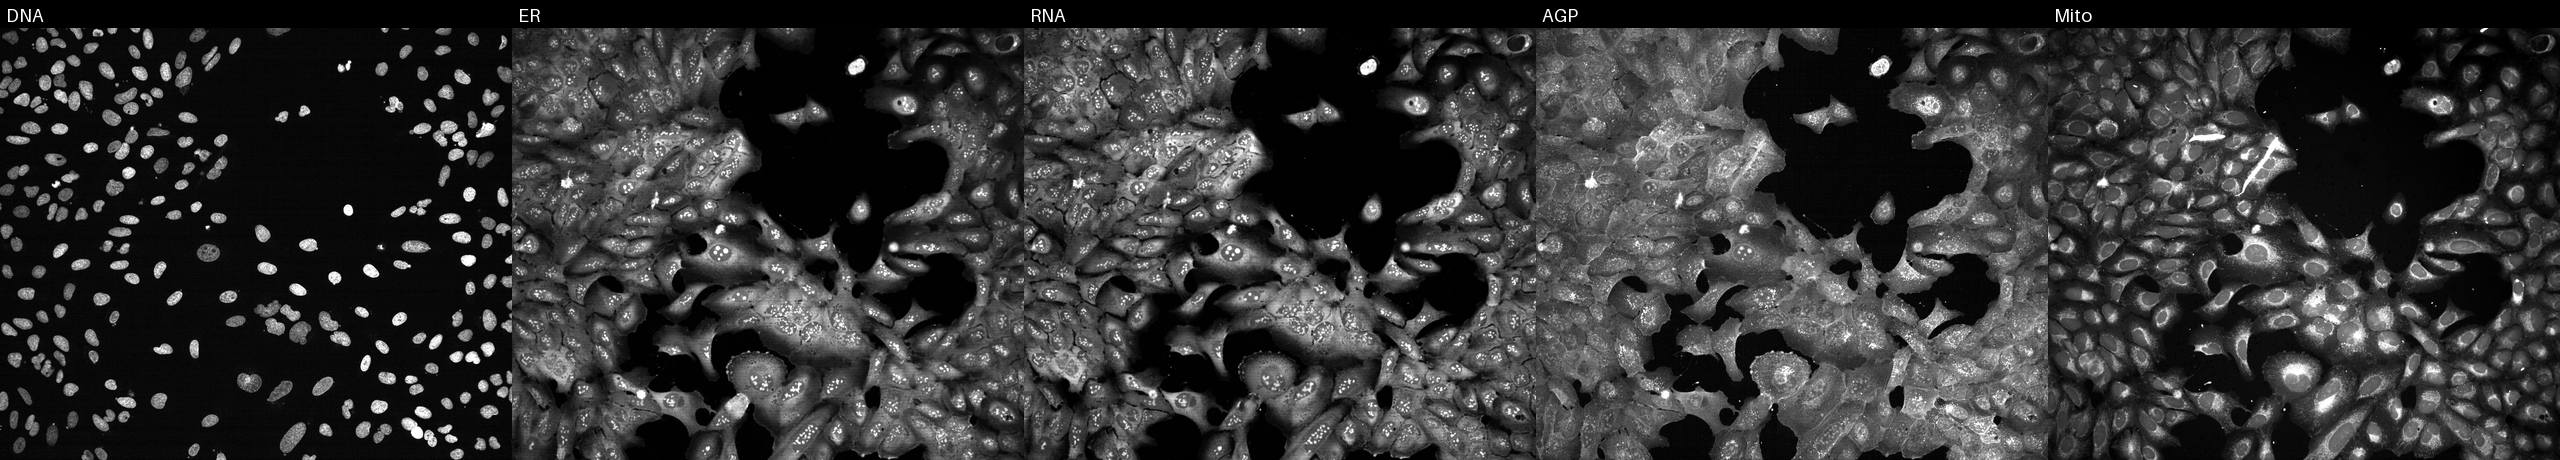
This image strip shows the five Cell Painting channels for a single field of U2OS cells with FANCC knocked out by CRISPR (JUMP id JCP2022_802264). From left to right: Hoechst 33342, concanavalin A, SYTO 14, phalloidin and WGA, MitoTracker.